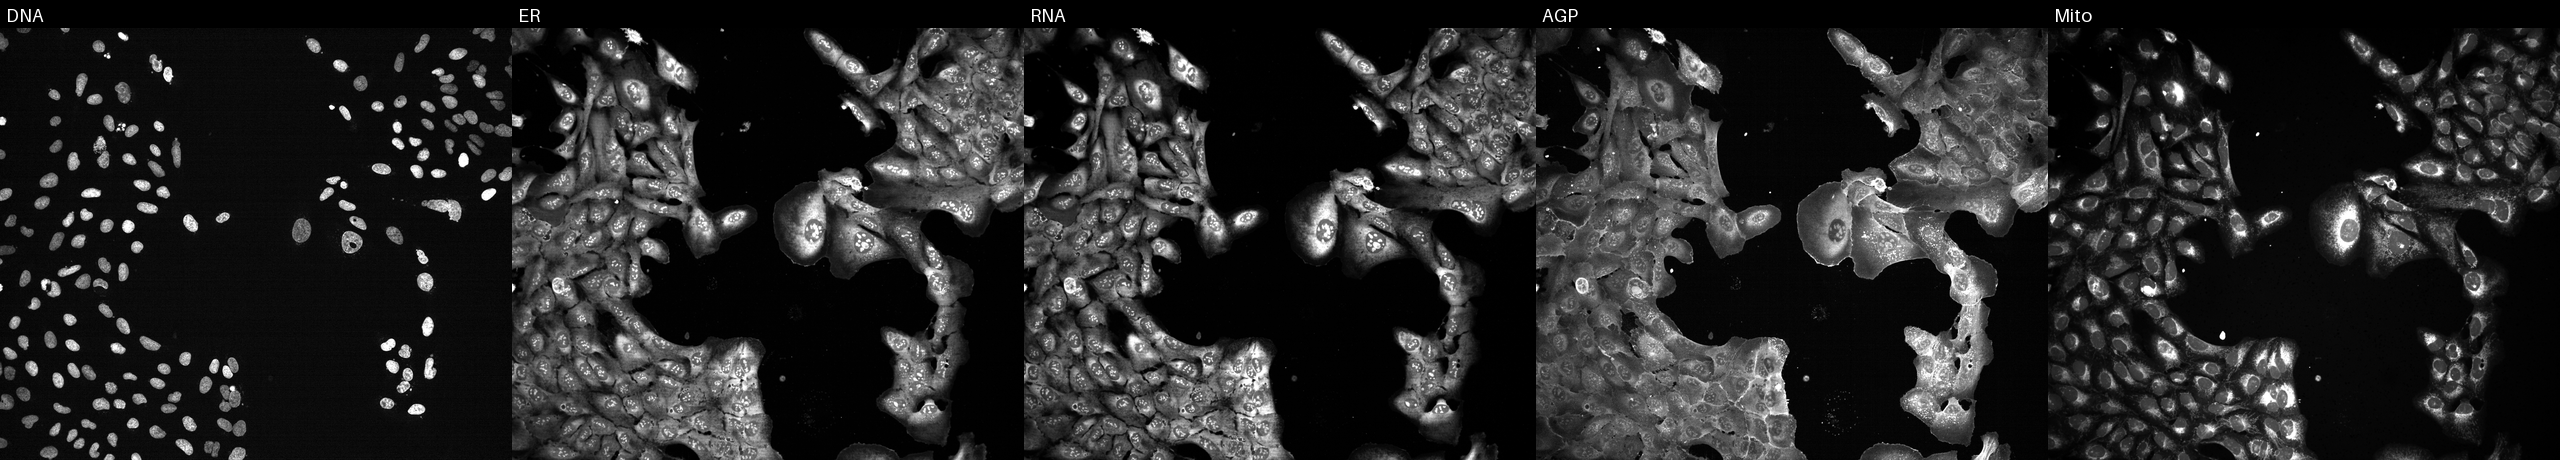
JUMP Cell Painting — CRISPR plate. U2OS cells CRISPR-edited to disrupt LACTB. From left to right: Hoechst 33342, concanavalin A, SYTO 14, phalloidin and WGA, MitoTracker.